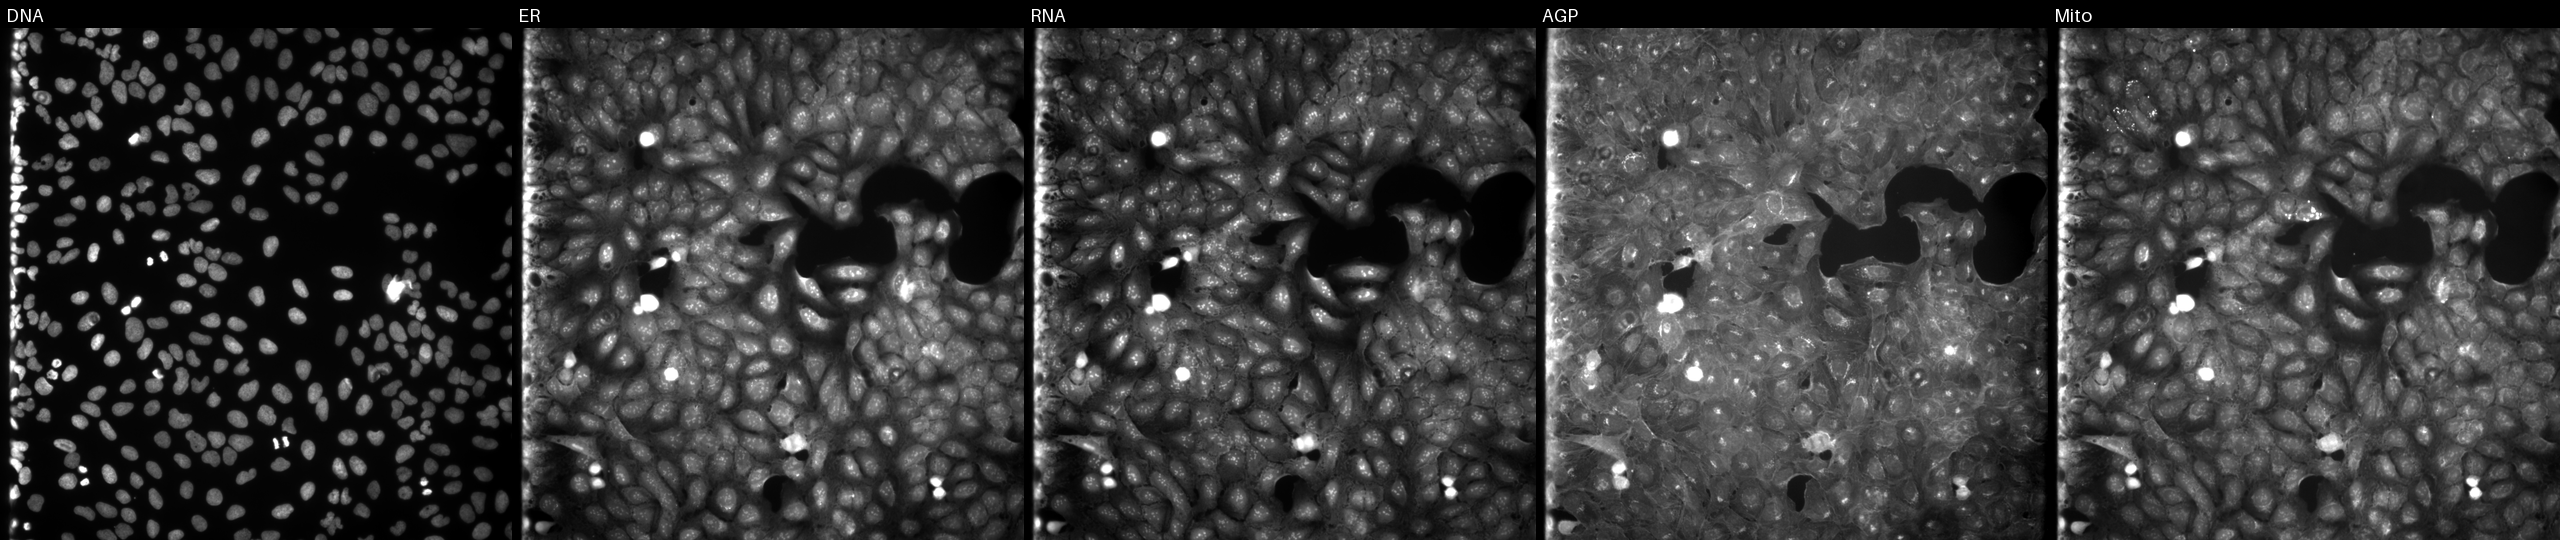
High-content fluorescence microscopy (Cell Painting). Cell line: U2OS. Perturbation: treated with a small-molecule compound (InChIKey YBFWHVRSKUASNH-UHFFFAOYSA-N). From left to right: DNA (nuclei); ER (endoplasmic reticulum); RNA (nucleoli and cytoplasmic RNA); AGP (actin cytoskeleton, Golgi, and plasma membrane); Mito (mitochondria).